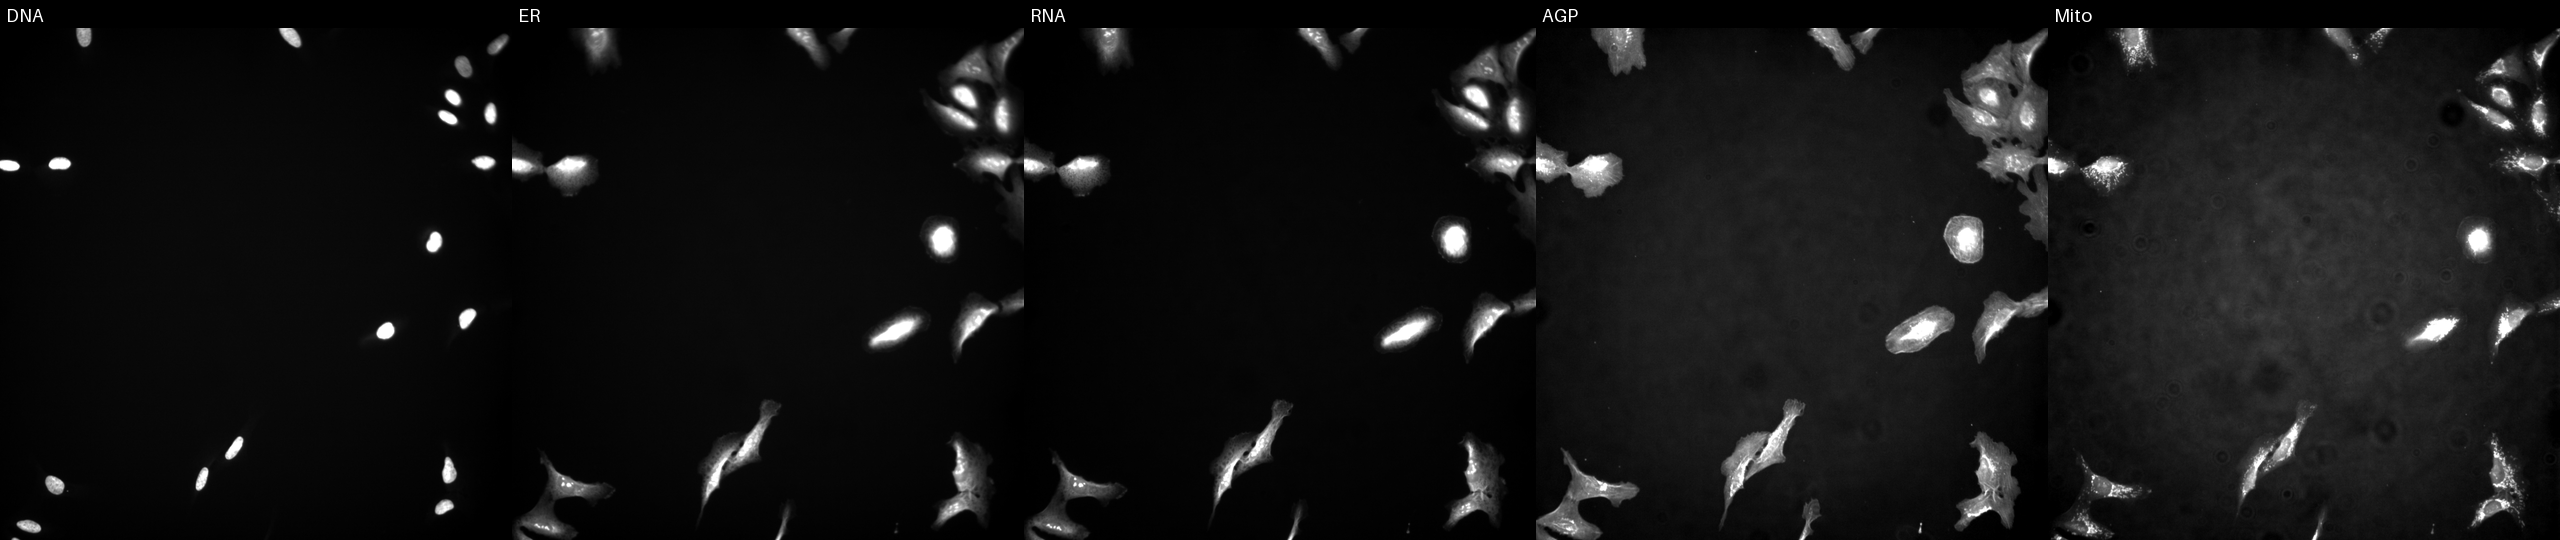
High-content fluorescence microscopy (Cell Painting). Cell line: U2OS. Perturbation: transduced with an ORF construct for SSBP4 (JUMP id JCP2022_904817). From left to right: DNA (nuclei); ER (endoplasmic reticulum); RNA (nucleoli and cytoplasmic RNA); AGP (actin cytoskeleton, Golgi, and plasma membrane); Mito (mitochondria).